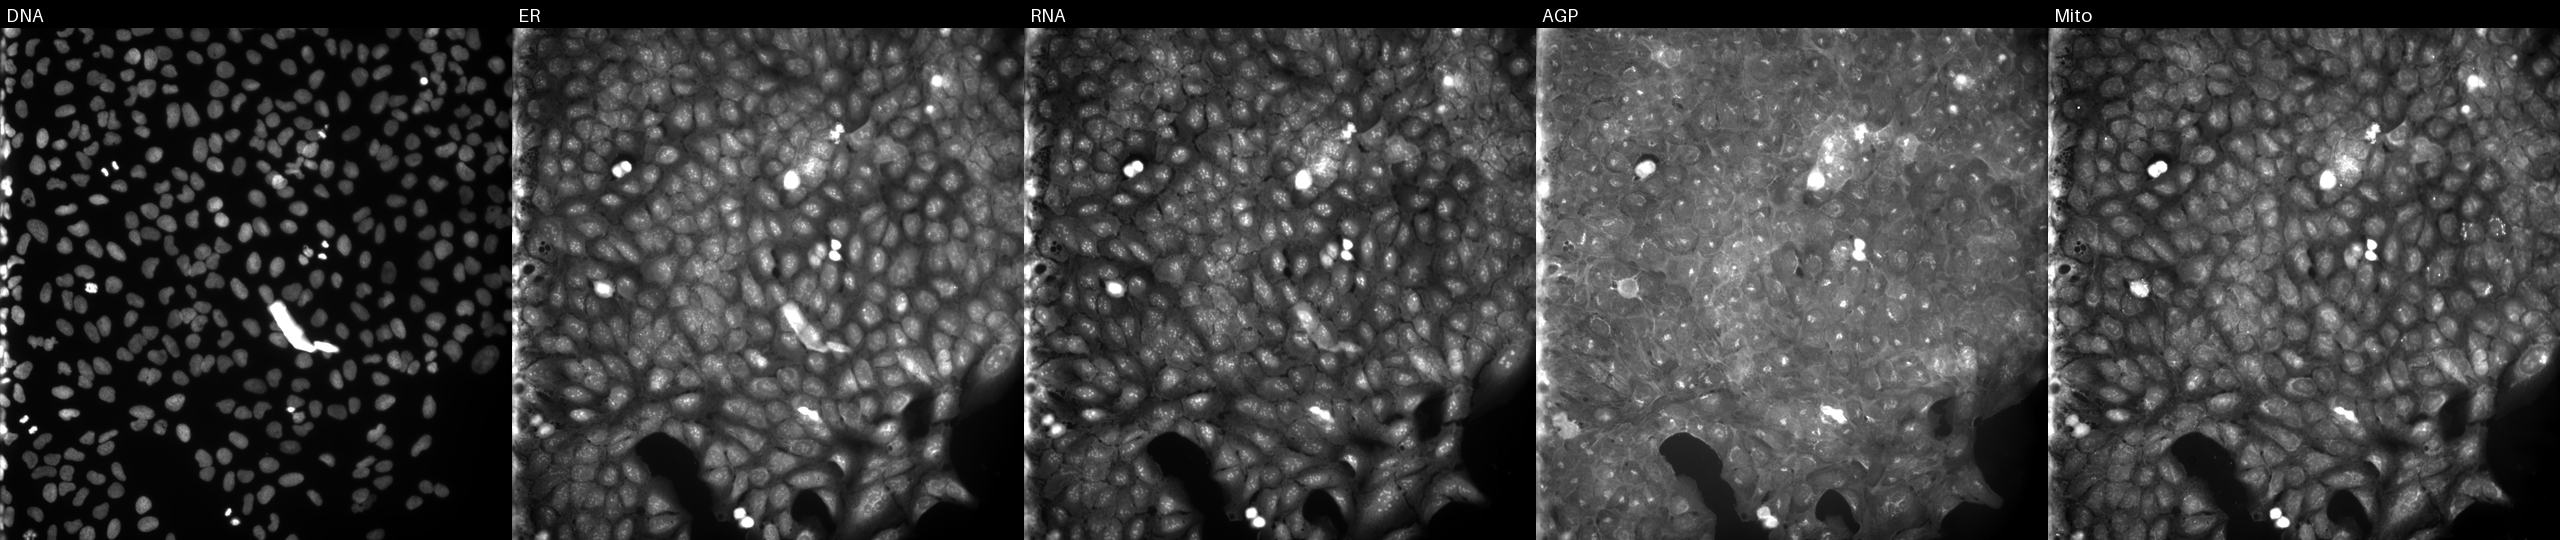
High-content fluorescence microscopy (Cell Painting). Cell line: U2OS. Perturbation: treated with a small-molecule compound (InChIKey WROZNYYIPZQONJ-UHFFFAOYSA-N) [SMILES: Cc1cccc(N(CC(=O)N(C)Cc2ccccc2)S(=O)(=O)c2ccccc2)c1C]. The five panels, left to right, show DNA, ER, RNA, AGP, and Mito.